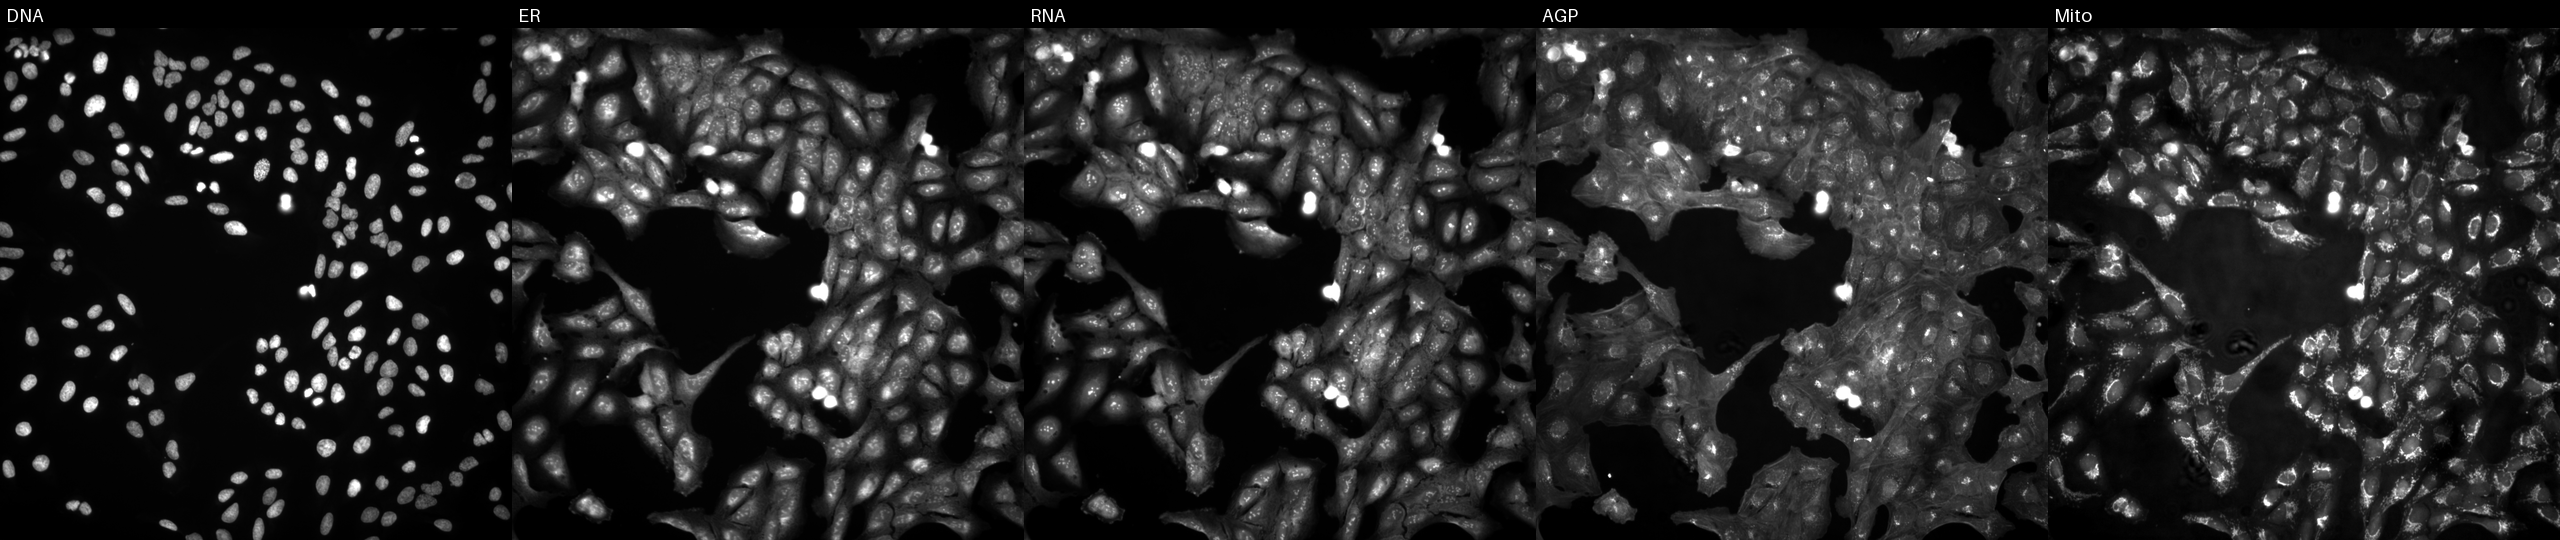
JUMP Cell Painting — ORF plate. U2OS cells untreated (empty-well control). From left to right: DNA (nuclei); ER (endoplasmic reticulum); RNA (nucleoli and cytoplasmic RNA); AGP (actin cytoskeleton, Golgi, and plasma membrane); Mito (mitochondria).